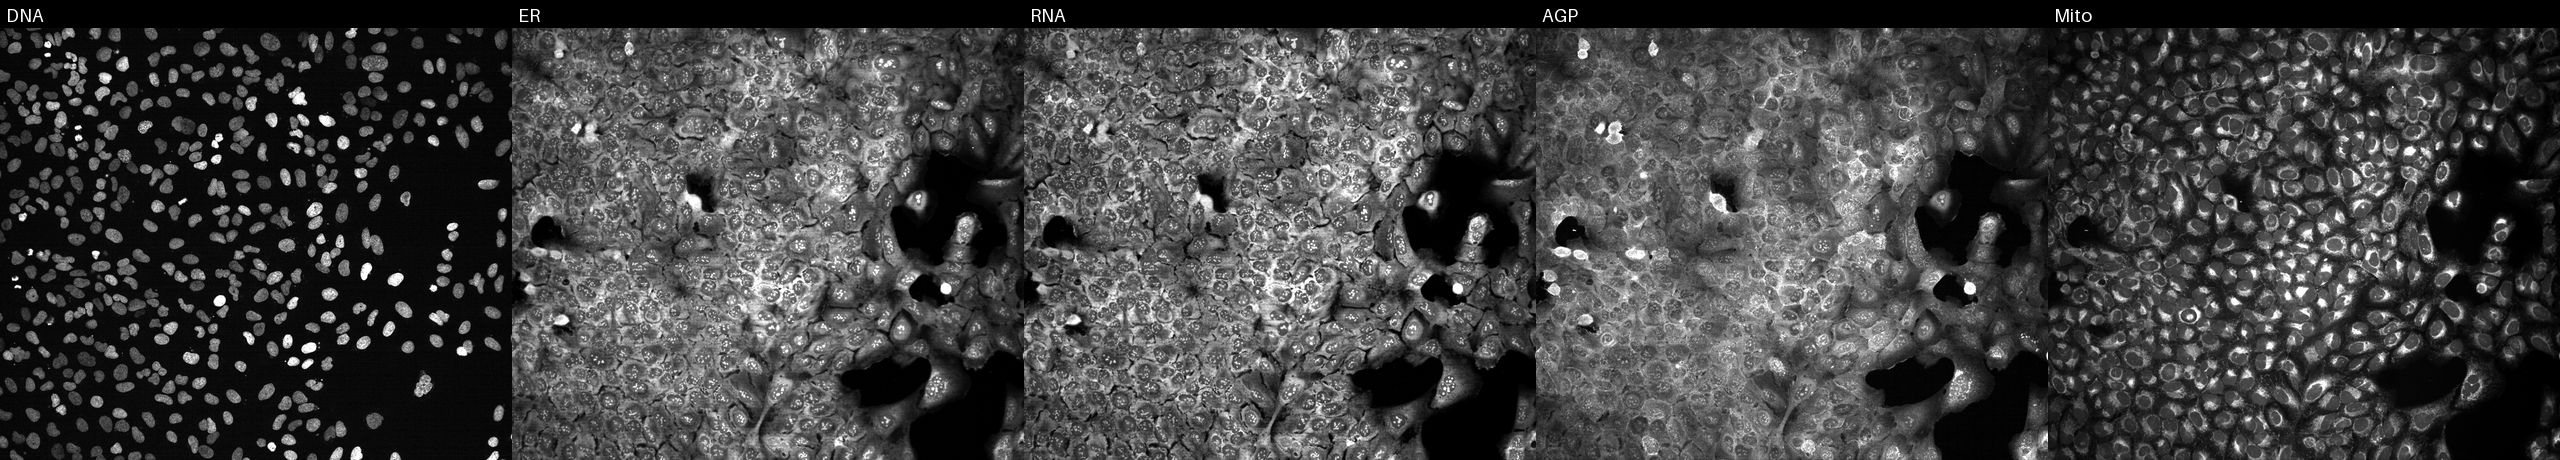
Panels show, left to right, DNA (nuclei); ER (endoplasmic reticulum); RNA (nucleoli and cytoplasmic RNA); AGP (actin cytoskeleton, Golgi, and plasma membrane); Mito (mitochondria). U2OS osteosarcoma cells with CYC1 knocked out by CRISPR (JUMP id JCP2022_801613). Cell Painting assay, JUMP-CP dataset.